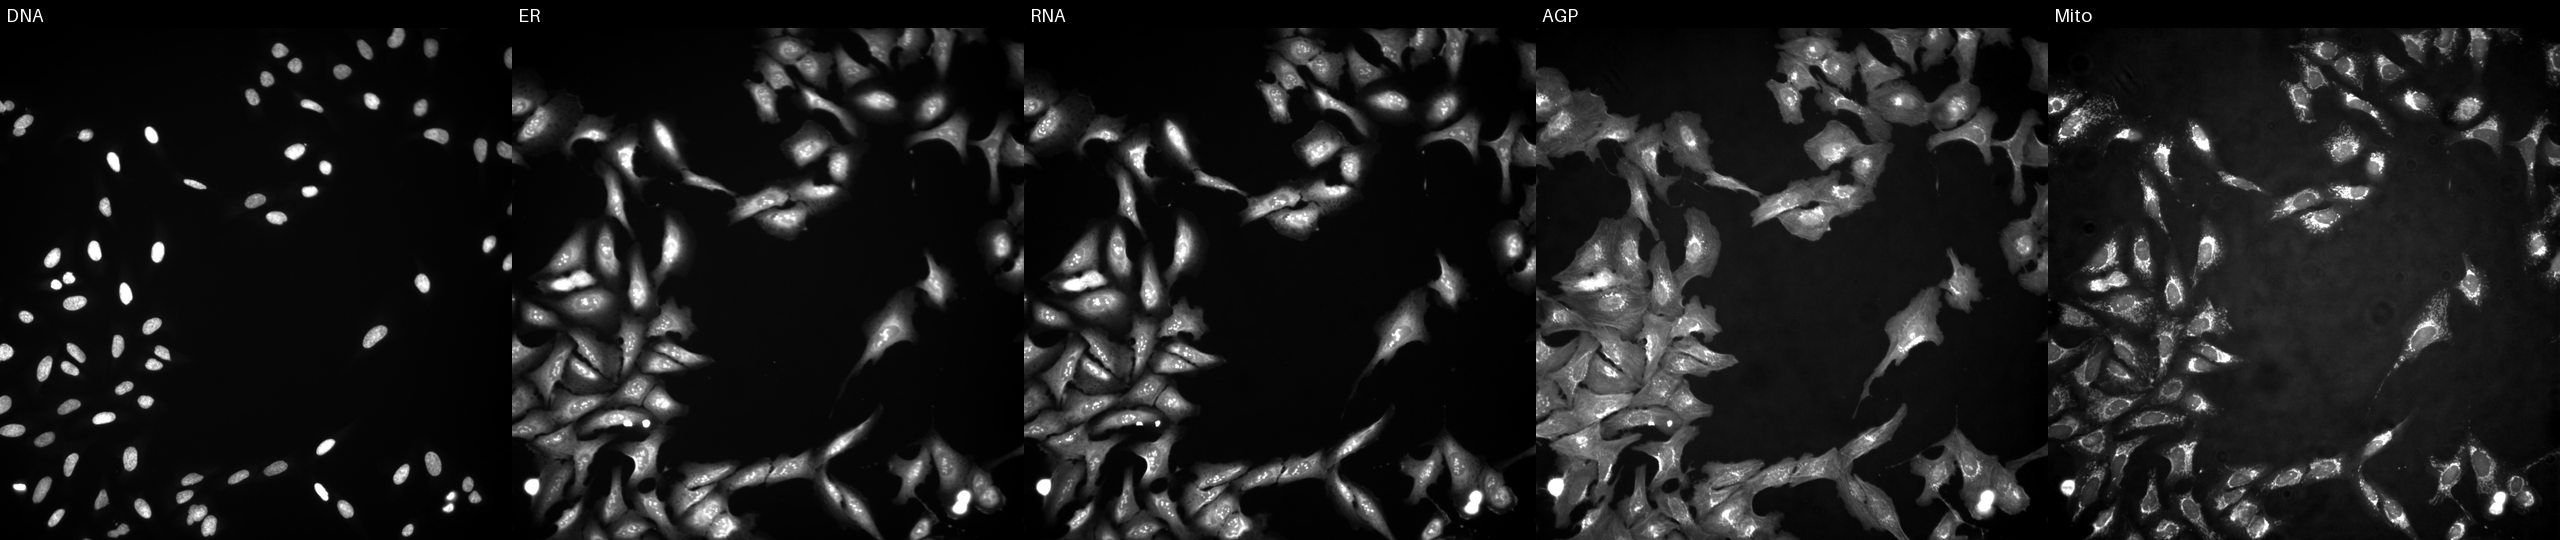
Channels (left→right): Hoechst 33342, concanavalin A, SYTO 14, phalloidin and WGA, MitoTracker. U2OS osteosarcoma cells expressing eGFP (ORF positive control) (JUMP id JCP2022_915132). Cell Painting assay, JUMP-CP dataset.